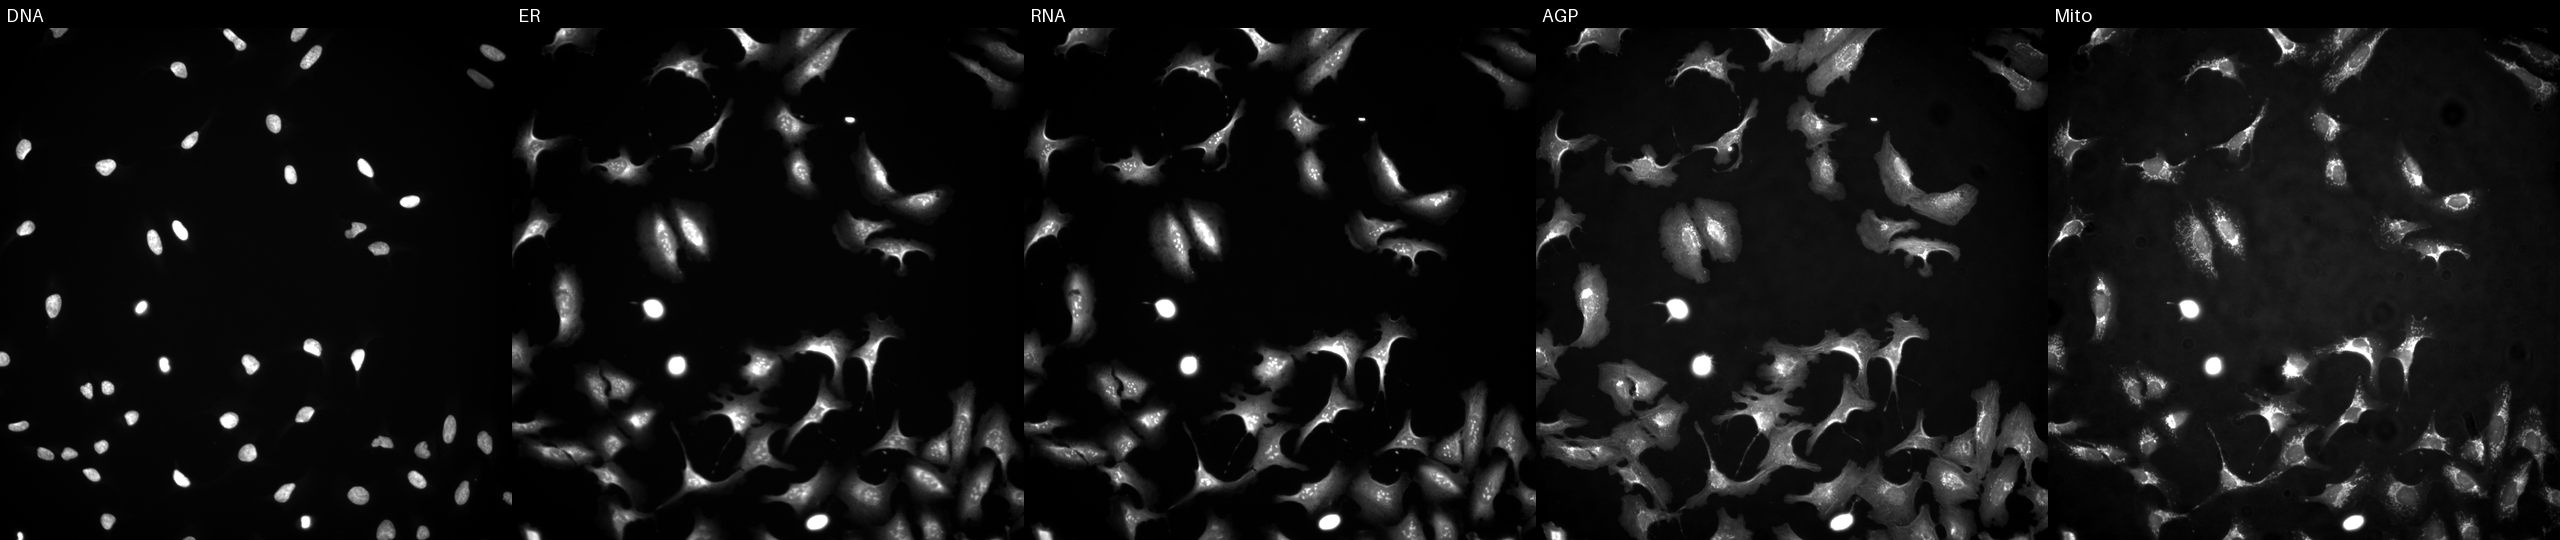
This image strip shows the five Cell Painting channels for a single field of U2OS cells with RGP1 overexpressed (ORF). The five panels, left to right, show DNA, ER, RNA, AGP, and Mito.